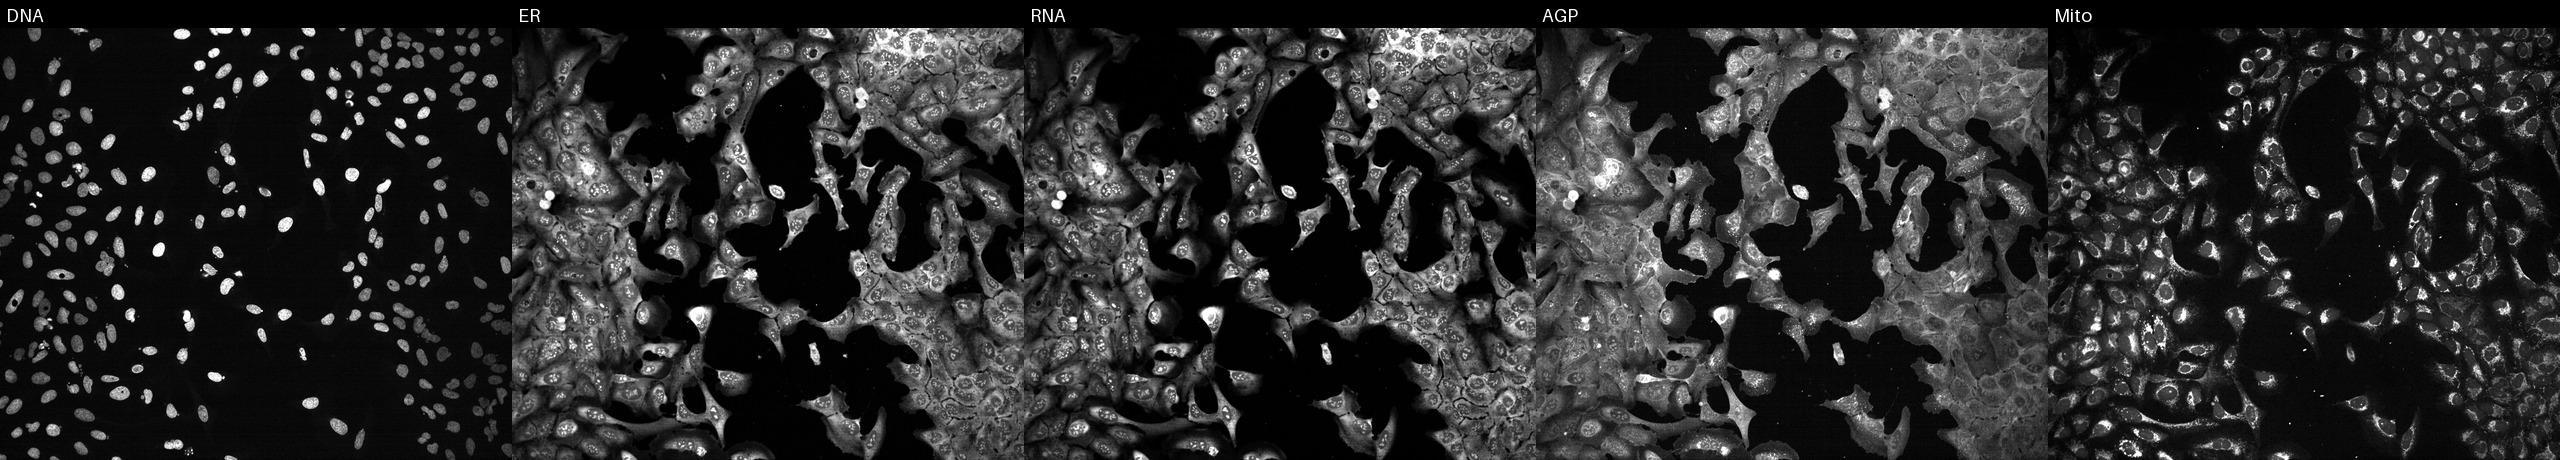
This image strip shows the five Cell Painting channels for a single field of U2OS cells CRISPR-edited to disrupt PABPC1. Panels show, left to right, DNA (nuclei); ER (endoplasmic reticulum); RNA (nucleoli and cytoplasmic RNA); AGP (actin cytoskeleton, Golgi, and plasma membrane); Mito (mitochondria). Source 13, plate CP-CC9-R3-01, well I17.